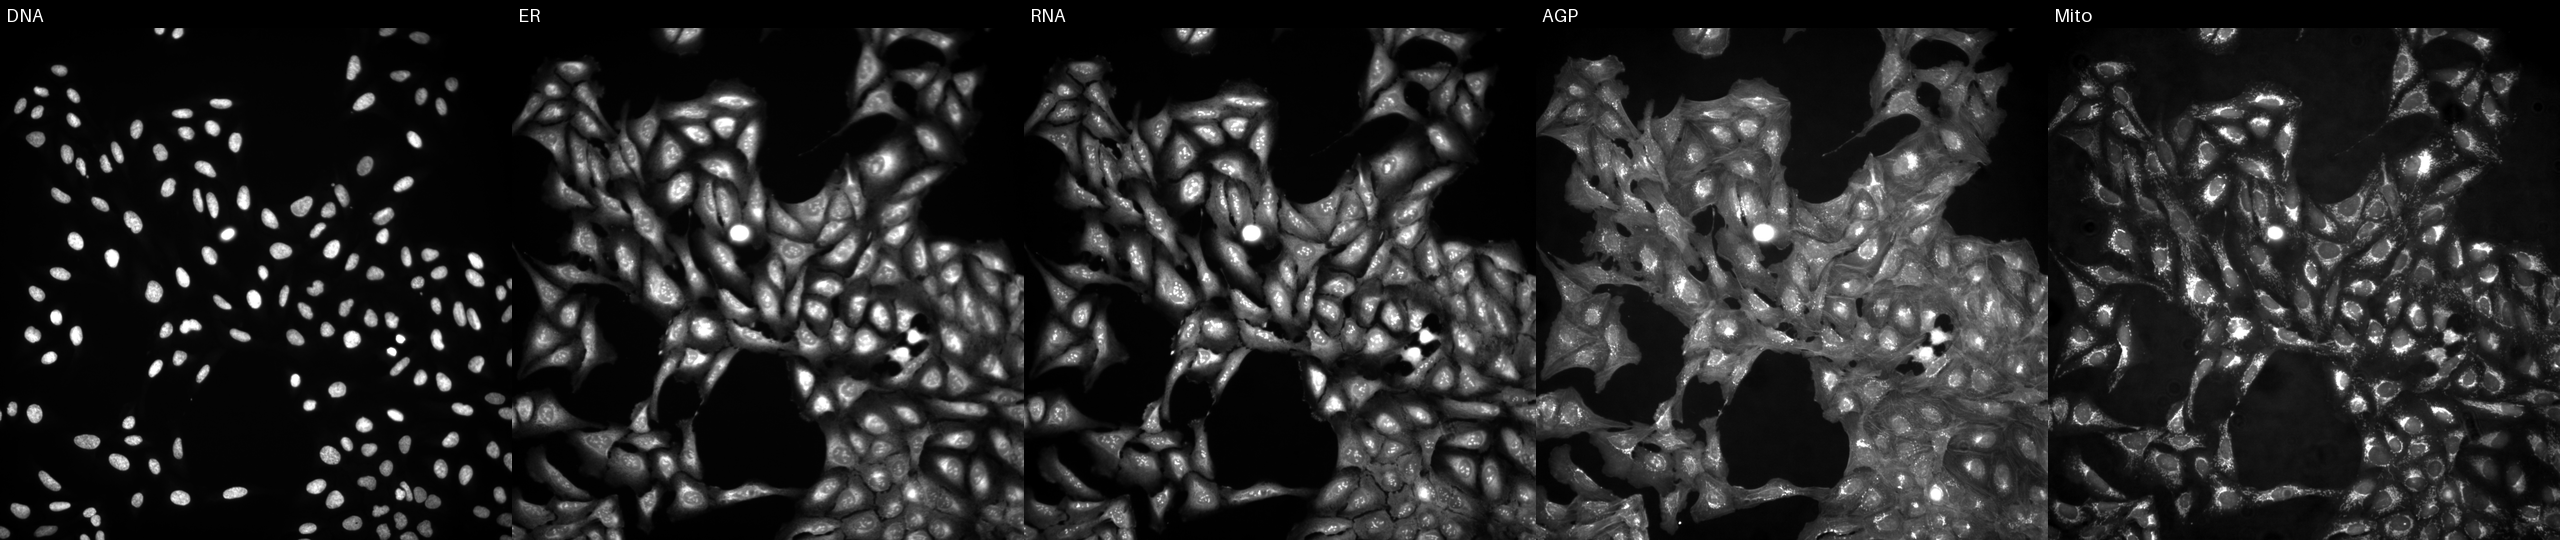
High-content fluorescence microscopy (Cell Painting). Cell line: U2OS. Perturbation: untreated (empty-well control) (JUMP id JCP2022_999999). Channels (left→right): Hoechst 33342, concanavalin A, SYTO 14, phalloidin and WGA, MitoTracker.